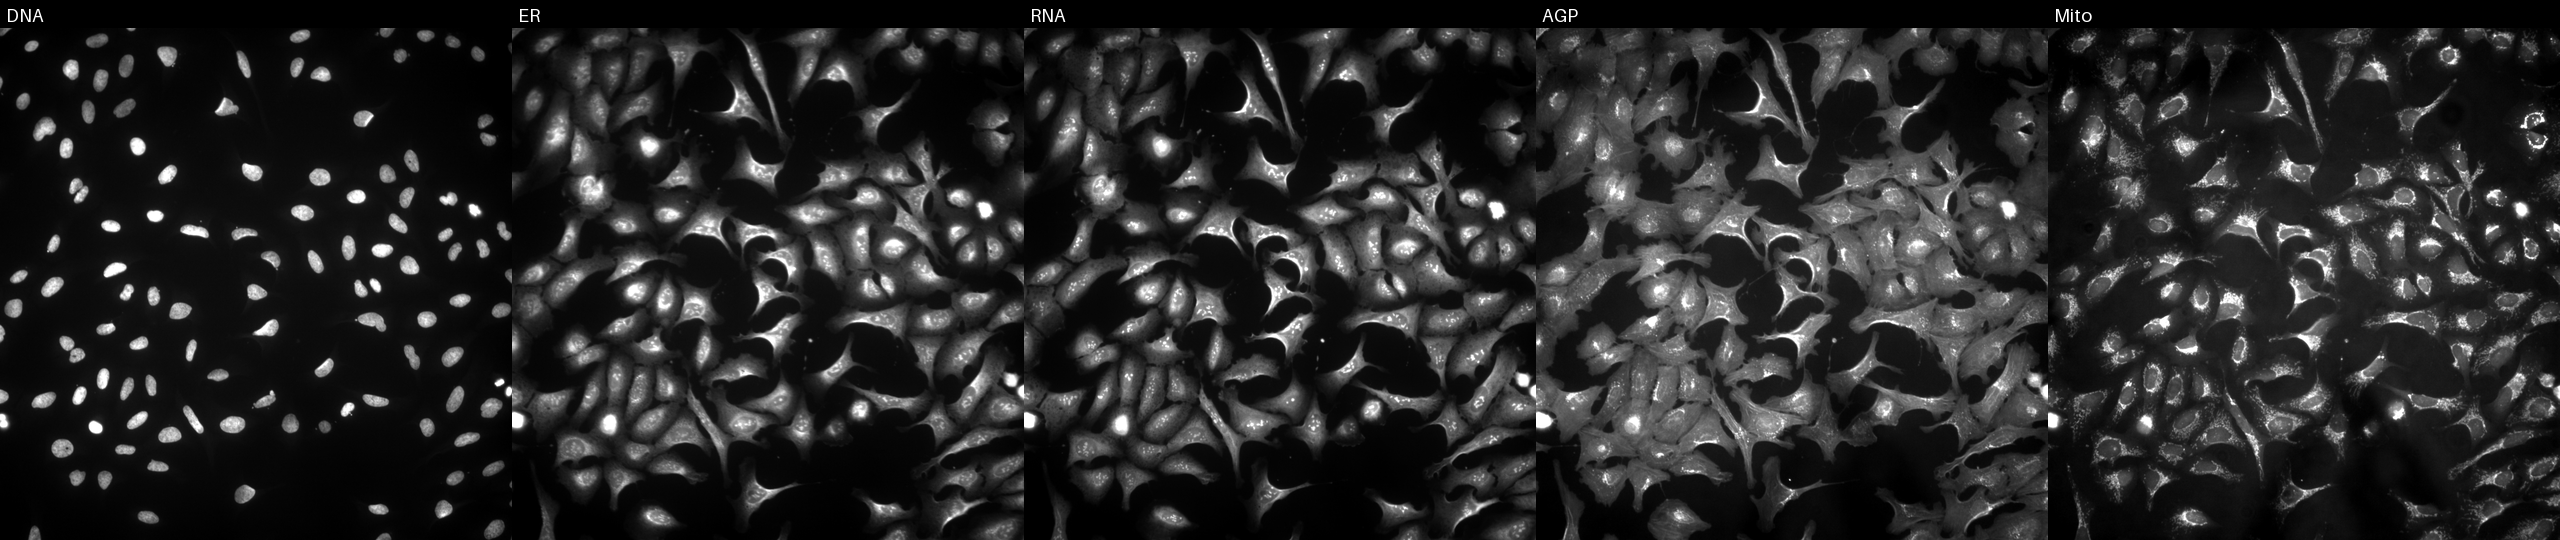
Panels show, left to right, DNA, ER, RNA, AGP, and Mito. U2OS osteosarcoma cells with GABRG1 overexpressed (ORF) (JUMP id JCP2022_905840). Cell Painting assay, JUMP-CP dataset.